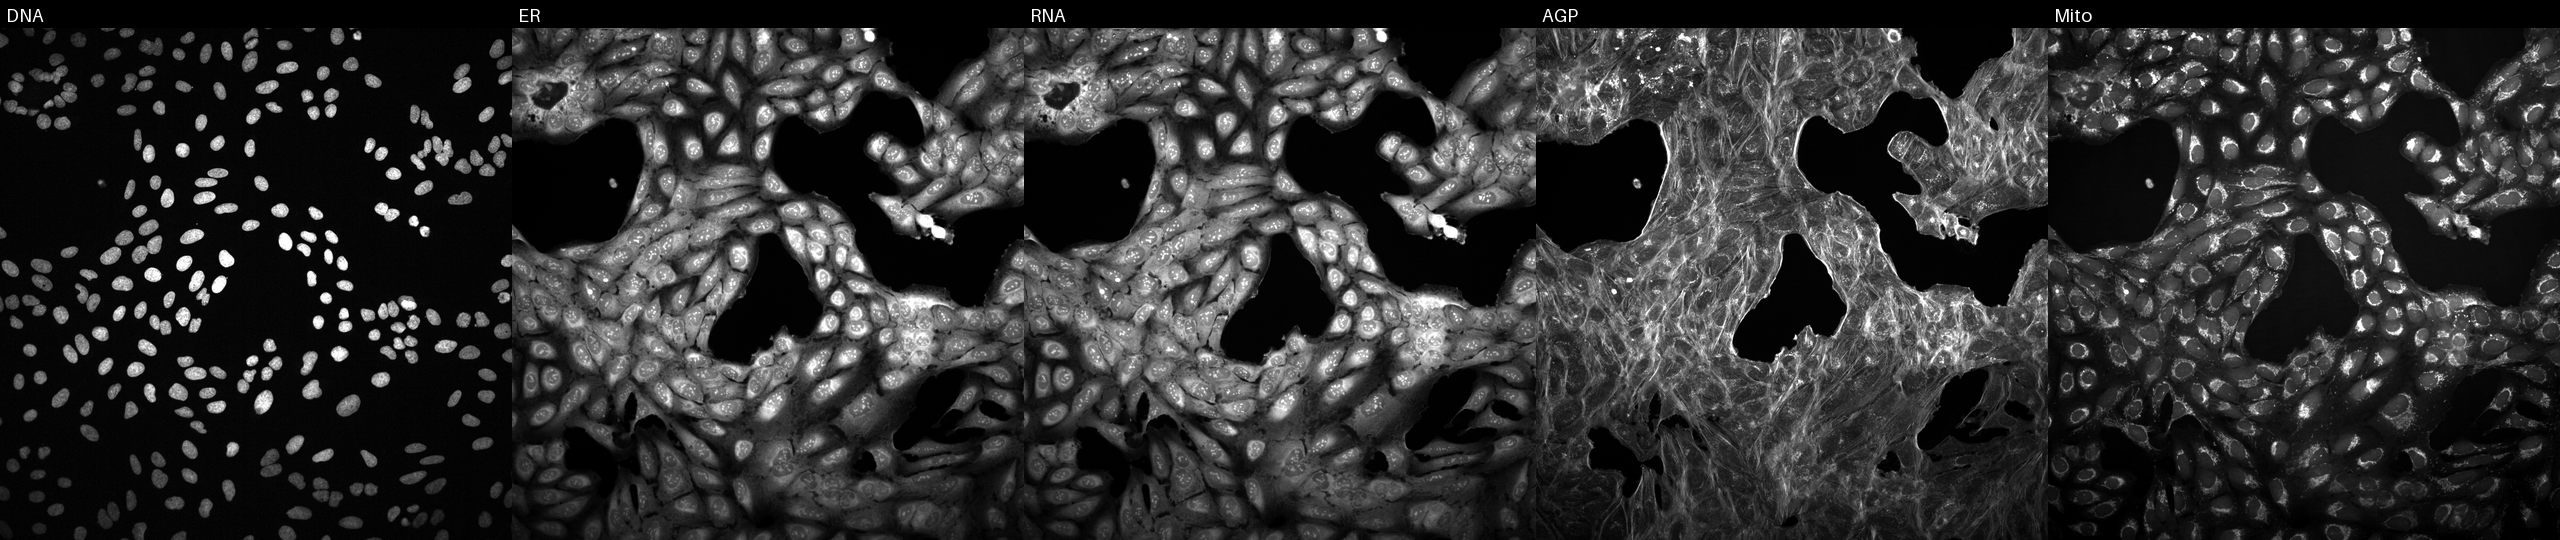
JUMP Cell Painting — TARGET2 plate. U2OS cells treated with a small-molecule compound (InChIKey JDKKNQACNITFEA-UHFFFAOYSA-N). Channels (left→right): Hoechst 33342, concanavalin A, SYTO 14, phalloidin and WGA, MitoTracker. Source 2, plate 1053597936, well O10.